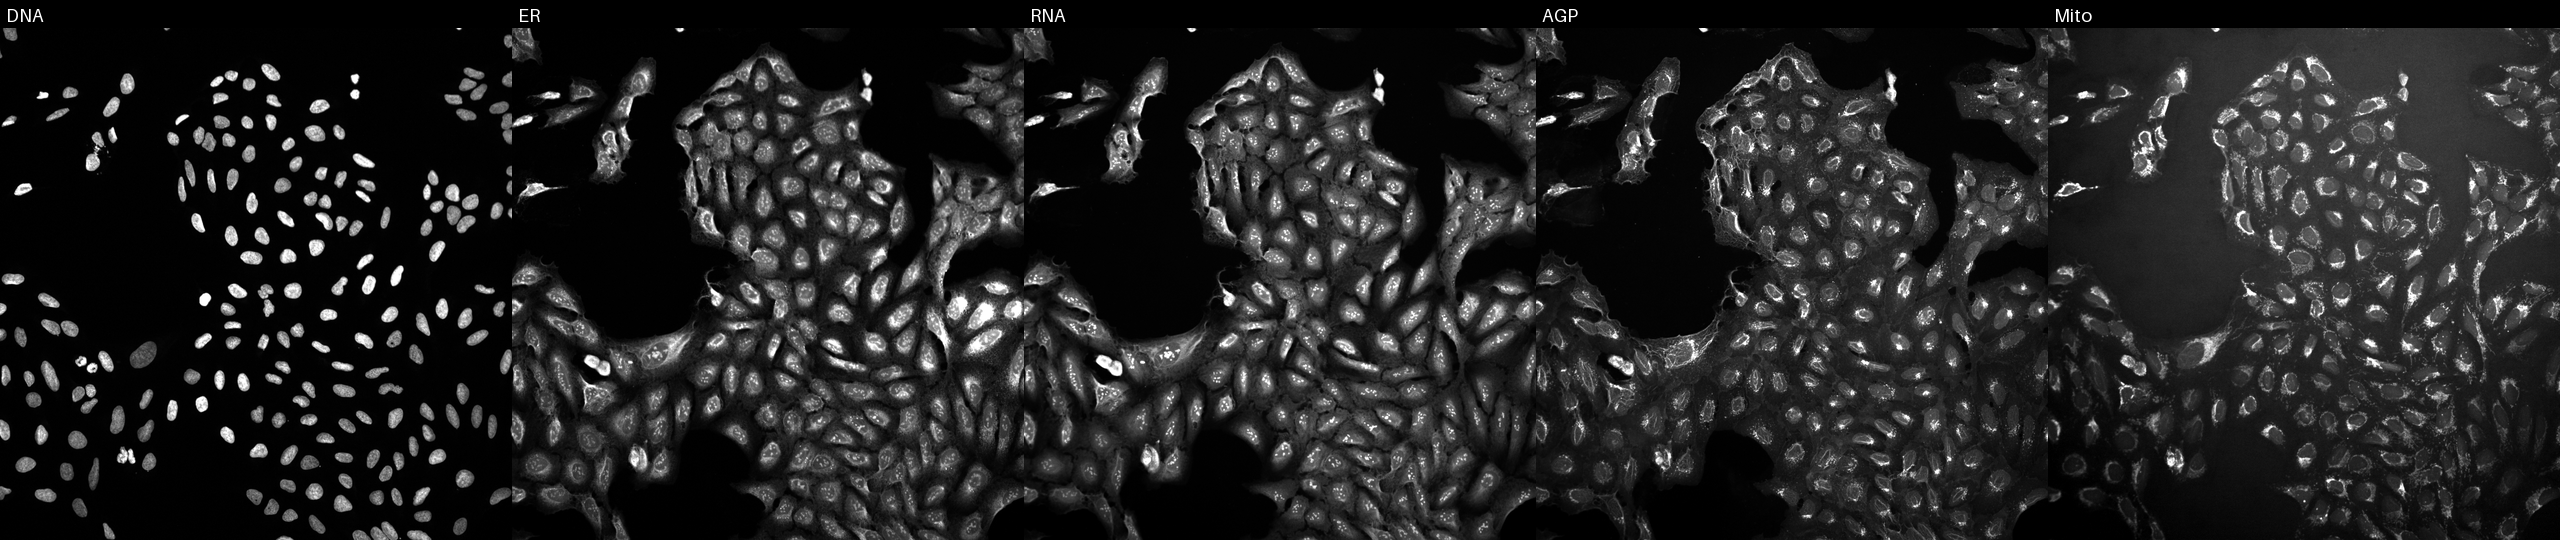
U2OS cells, Cell Painting assay, exposed to DMSO alone as a negative control (JUMP id JCP2022_033924). Panels show, left to right, DNA, ER, RNA, AGP, and Mito. Each panel is percentile-stretched 16-bit fluorescence.